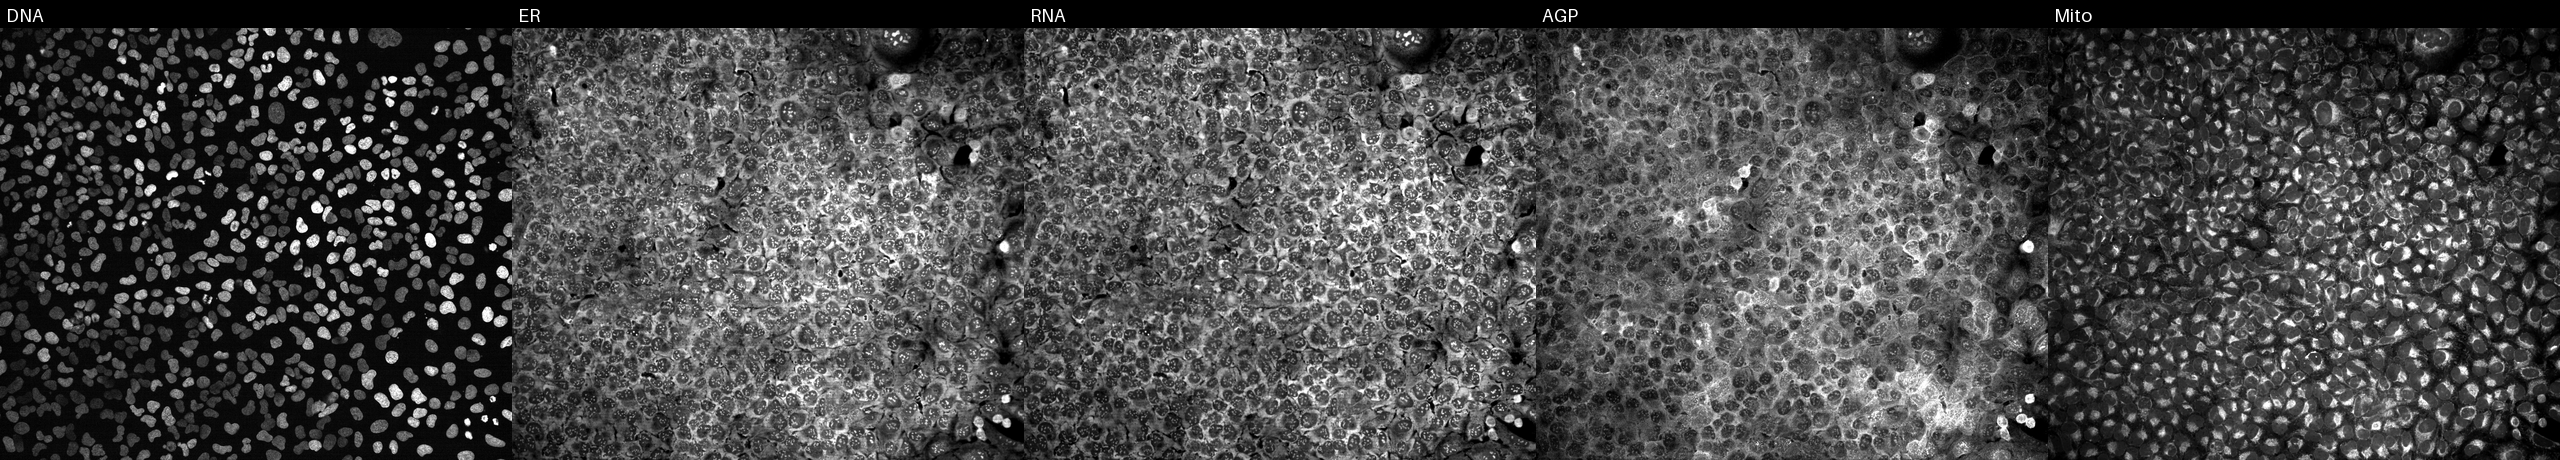
U2OS cells, Cell Painting assay, with no CRISPR guide (negative control). Channels (left→right): Hoechst 33342, concanavalin A, SYTO 14, phalloidin and WGA, MitoTracker. Each panel is percentile-stretched 16-bit fluorescence.